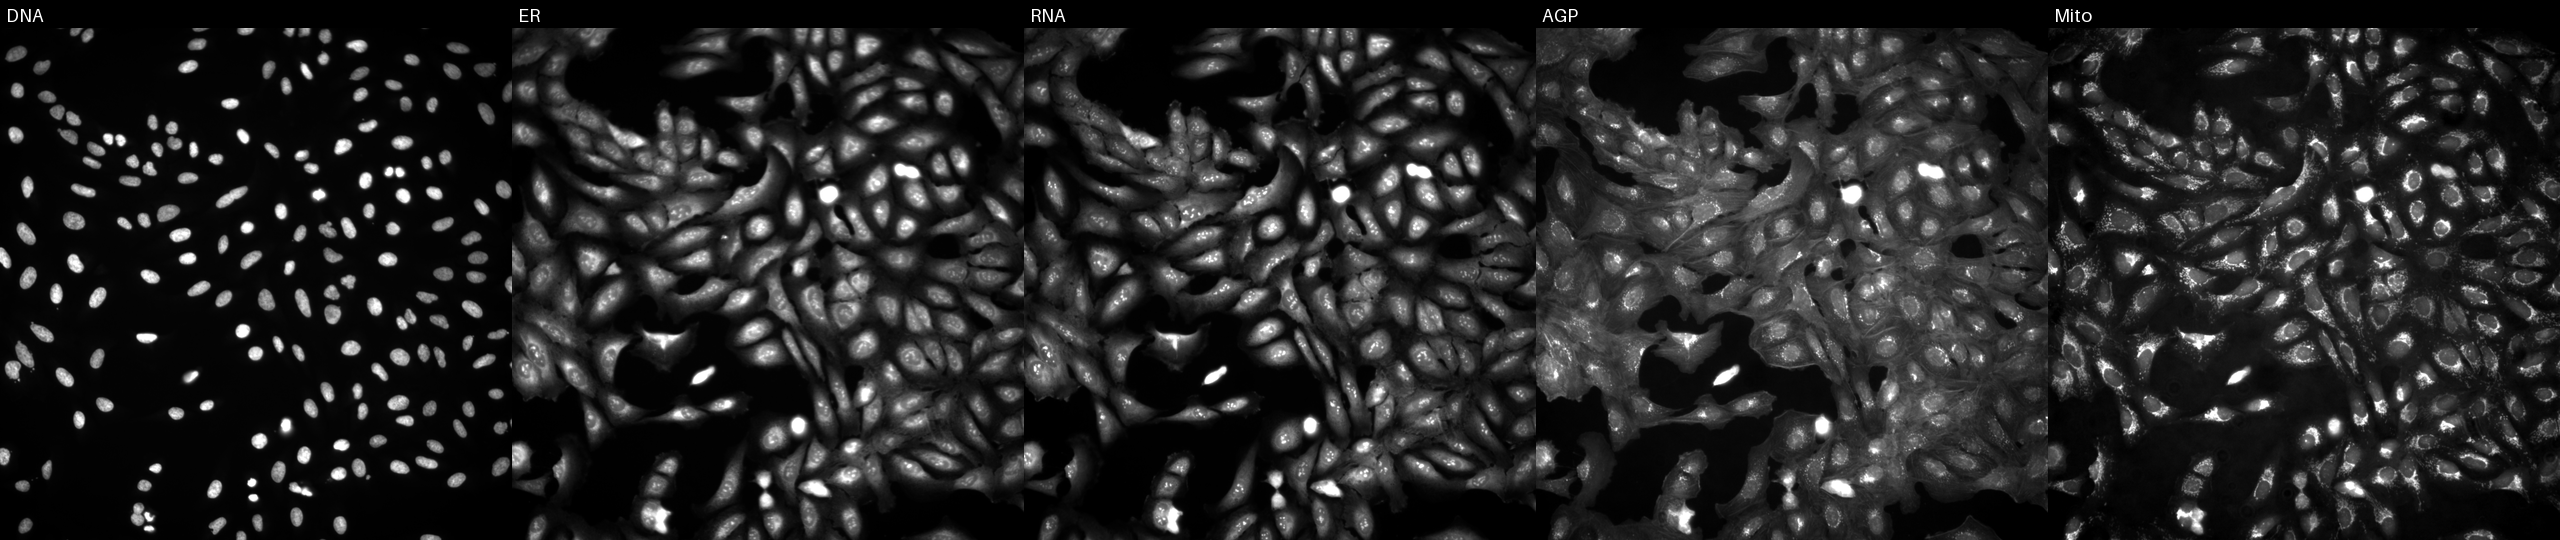
U2OS cells, Cell Painting assay, in an empty control well (no perturbation) (JUMP id JCP2022_999999). The five panels, left to right, show DNA (nuclei); ER (endoplasmic reticulum); RNA (nucleoli and cytoplasmic RNA); AGP (actin cytoskeleton, Golgi, and plasma membrane); Mito (mitochondria). Each panel is percentile-stretched 16-bit fluorescence. Source 4, plate BR00124793, well E11.